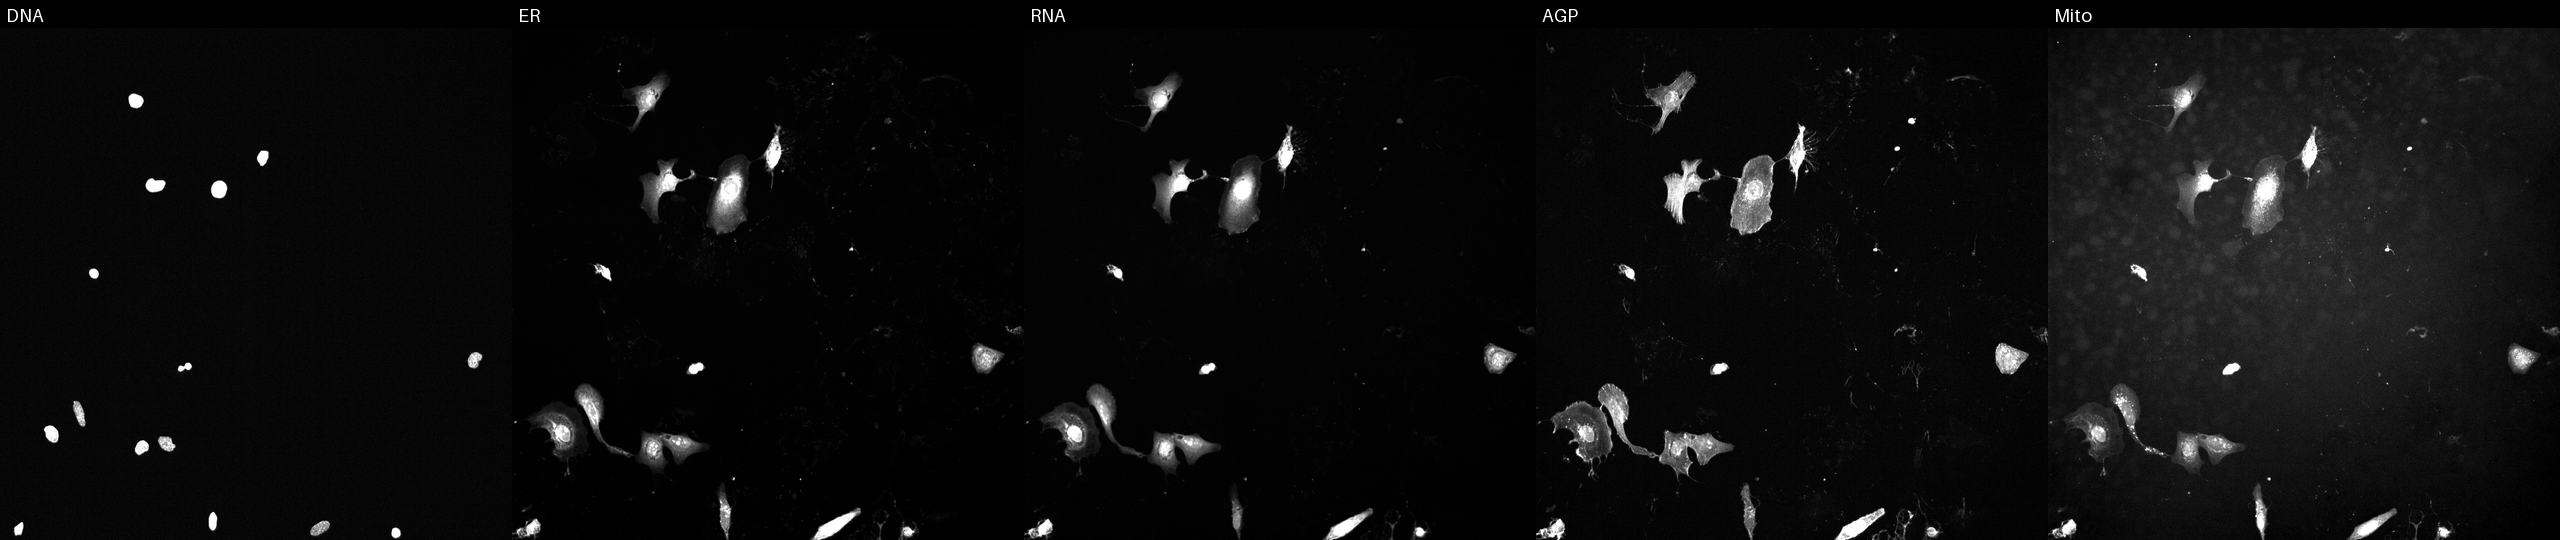
Five-channel Cell Painting image of U2OS cells exposed to a small-molecule compound (JUMP id JCP2022_001890). The five panels, left to right, show DNA, ER, RNA, AGP, and Mito. Source 6, plate 110000294901, well O05.